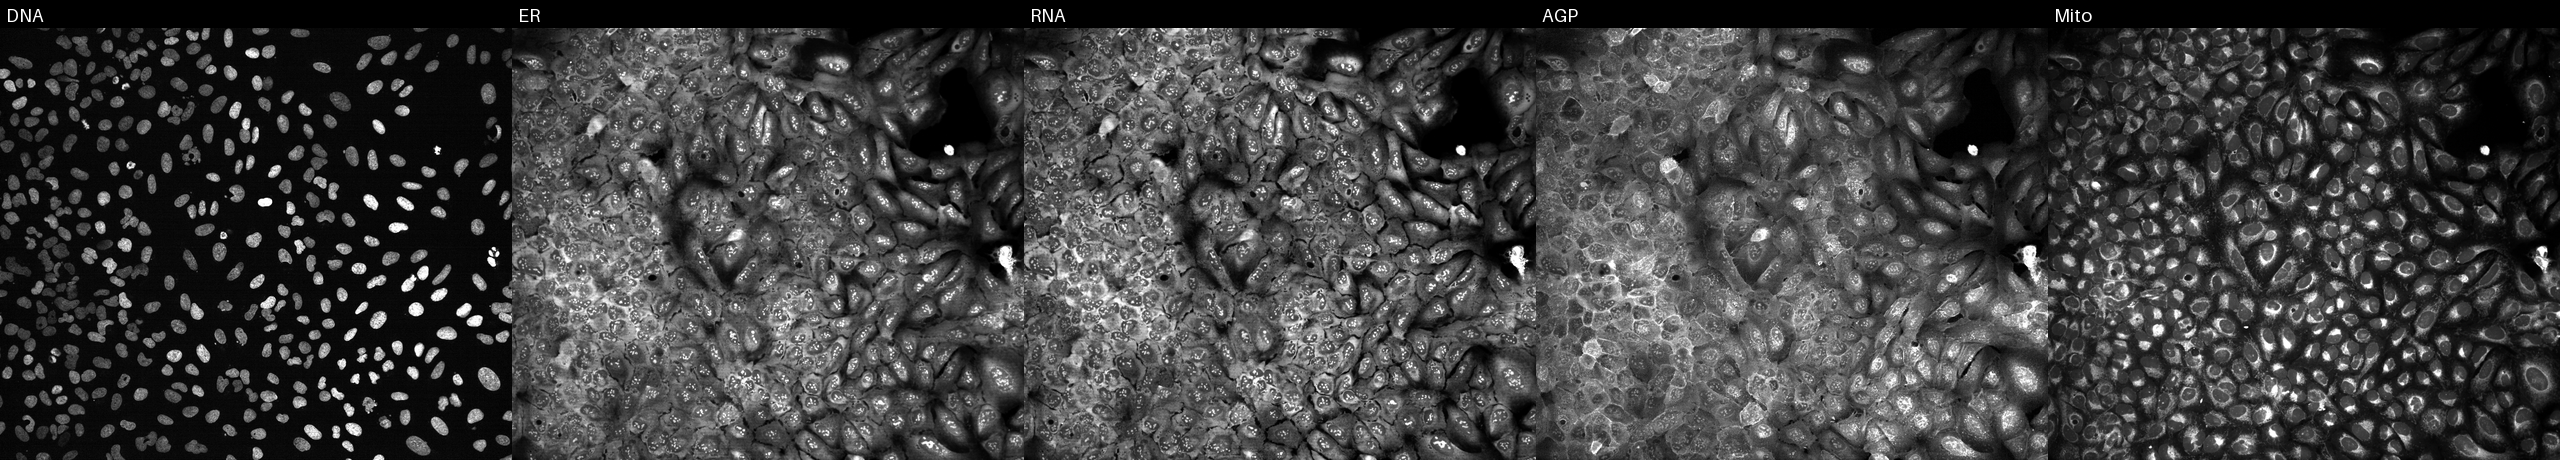
High-content fluorescence microscopy (Cell Painting). Cell line: U2OS. Perturbation: CRISPR-edited to disrupt INSL3. Panels show, left to right, Hoechst 33342, concanavalin A, SYTO 14, phalloidin and WGA, MitoTracker. Source 13, plate CP-CC9-R4-04, well G05.